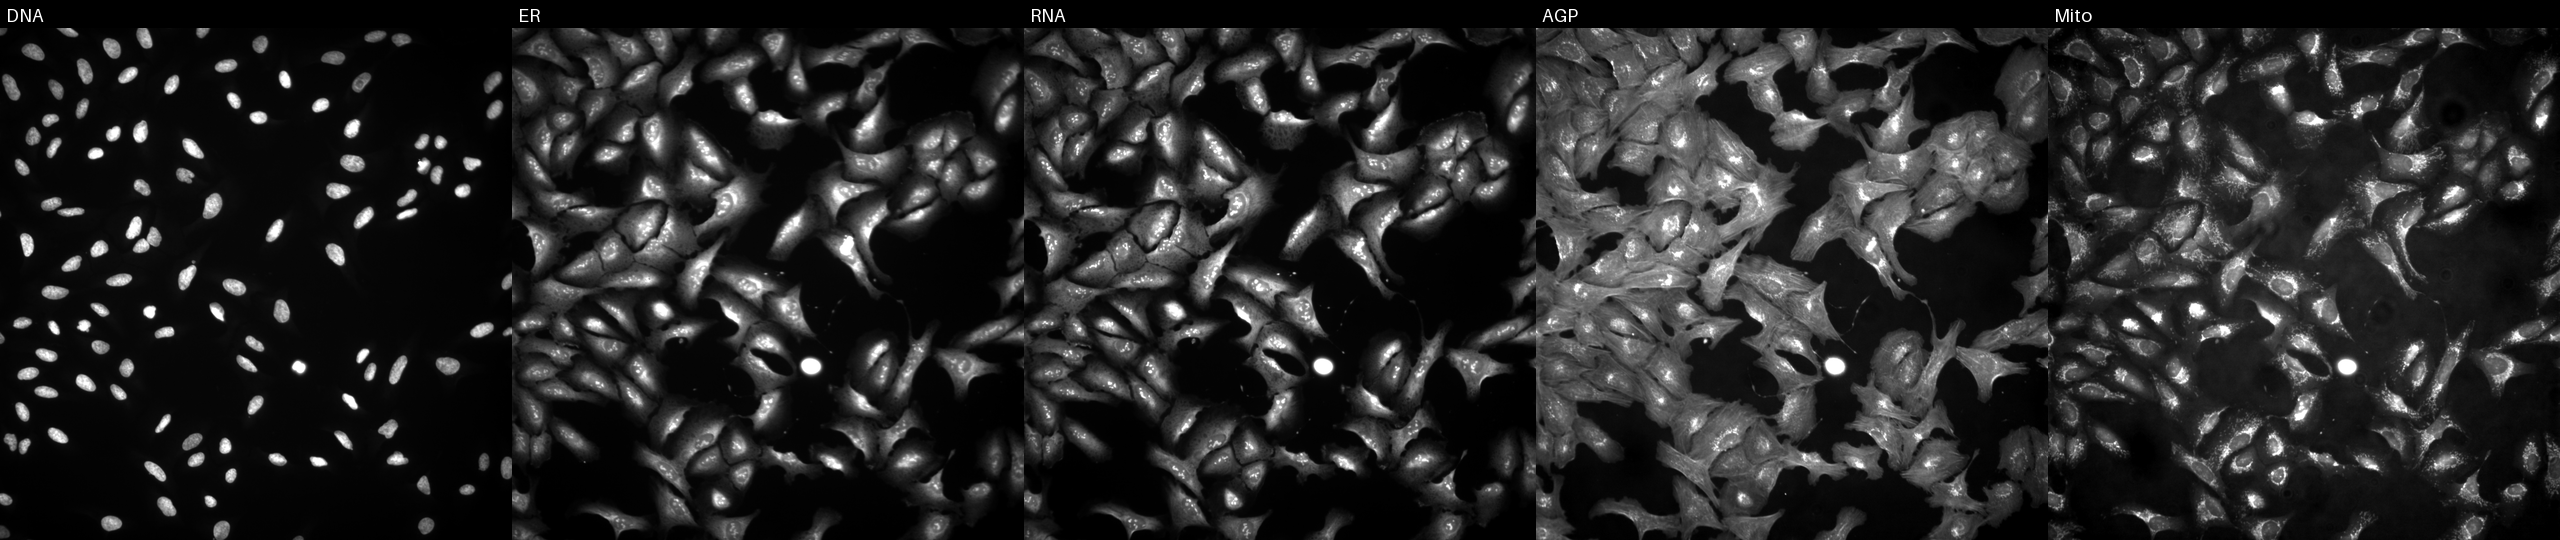
From left to right: Hoechst 33342, concanavalin A, SYTO 14, phalloidin and WGA, MitoTracker. U2OS osteosarcoma cells overexpressing UGT3A2 via ORF transduction. Cell Painting assay, JUMP-CP dataset.